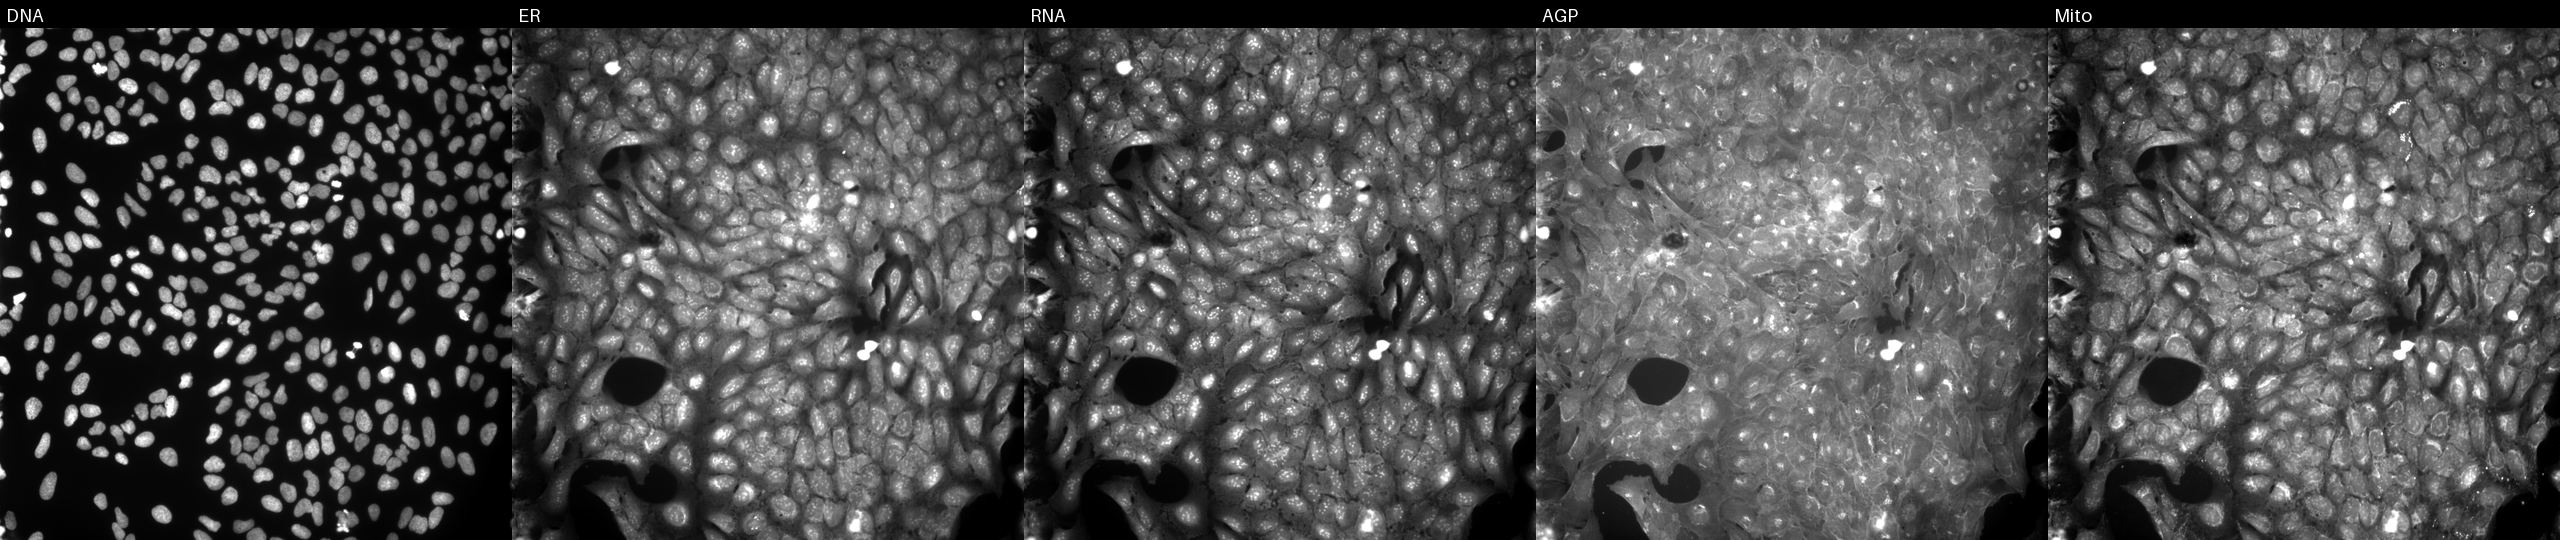
This image strip shows the five Cell Painting channels for a single field of U2OS cells treated with dexamethasone (positive-control compound) (JUMP id JCP2022_025848). Channels (left→right): Hoechst 33342, concanavalin A, SYTO 14, phalloidin and WGA, MitoTracker.